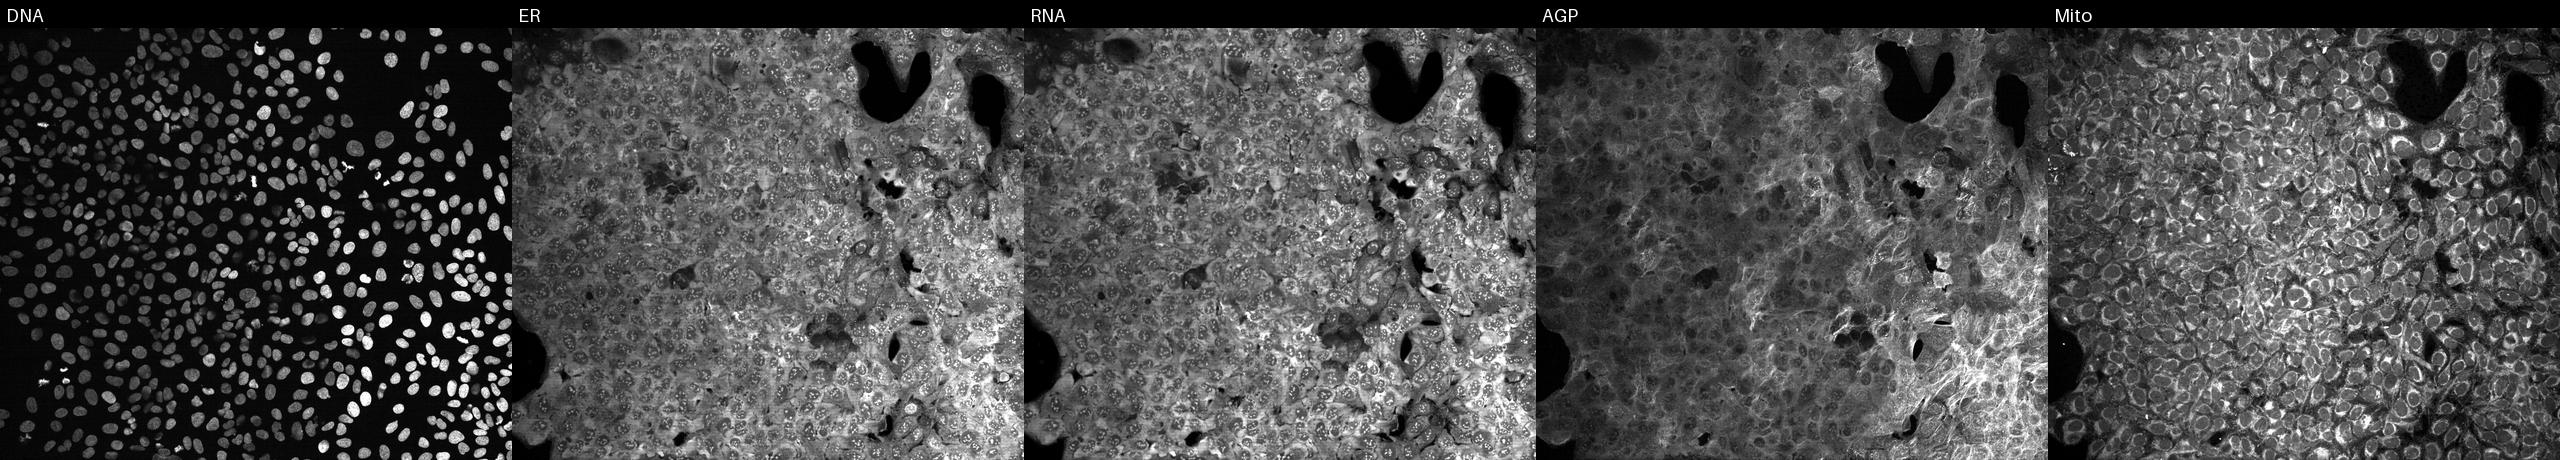
Five-channel Cell Painting image of U2OS cells exposed to the positive-control compound LY2109761. The five panels, left to right, show DNA (nuclei); ER (endoplasmic reticulum); RNA (nucleoli and cytoplasmic RNA); AGP (actin cytoskeleton, Golgi, and plasma membrane); Mito (mitochondria). Source 13, plate CP-CC9-R2-01, well P01.